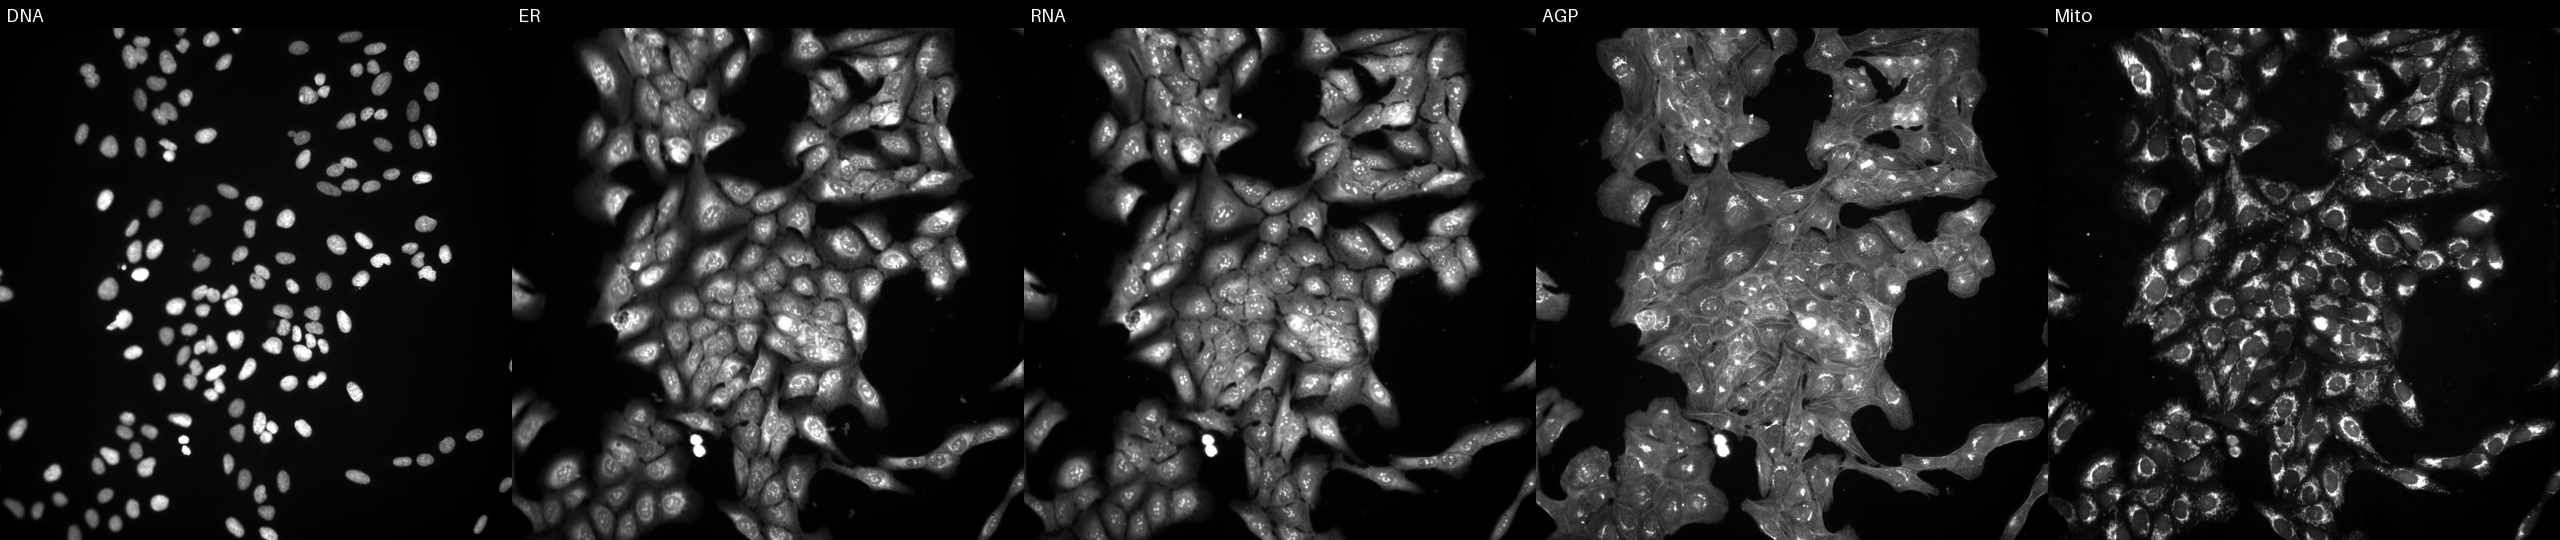
Five-channel Cell Painting image of U2OS cells exposed to the positive-control compound TC-S-7004. The five panels, left to right, show DNA, ER, RNA, AGP, and Mito. Source 3, plate BR5867a3, well H01.